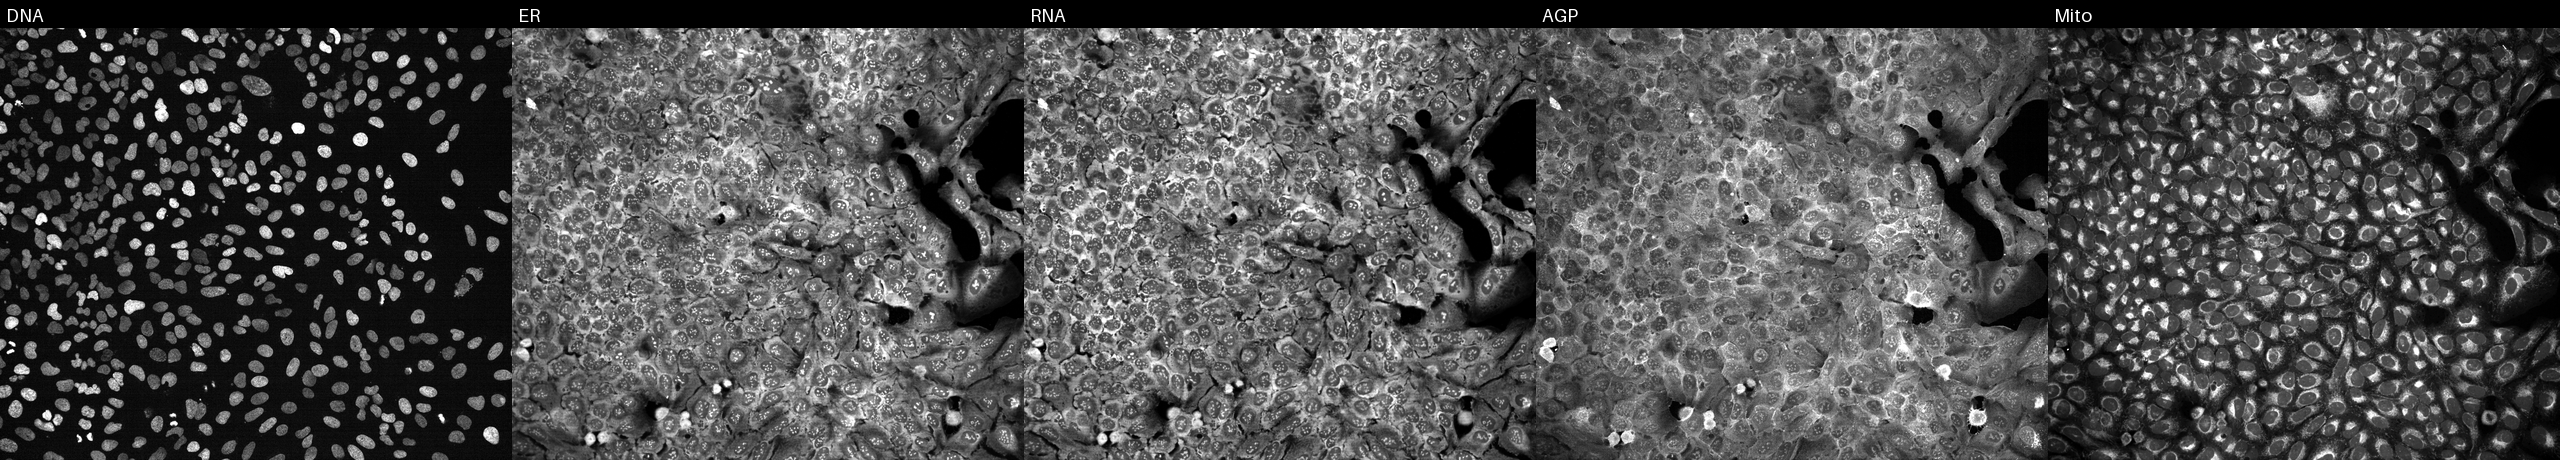
JUMP Cell Painting — CRISPR plate. U2OS cells CRISPR-edited to disrupt POLG2 (JUMP id JCP2022_805332). From left to right: Hoechst 33342, concanavalin A, SYTO 14, phalloidin and WGA, MitoTracker. Source 13, plate CP-CC9-R4-03, well F16.